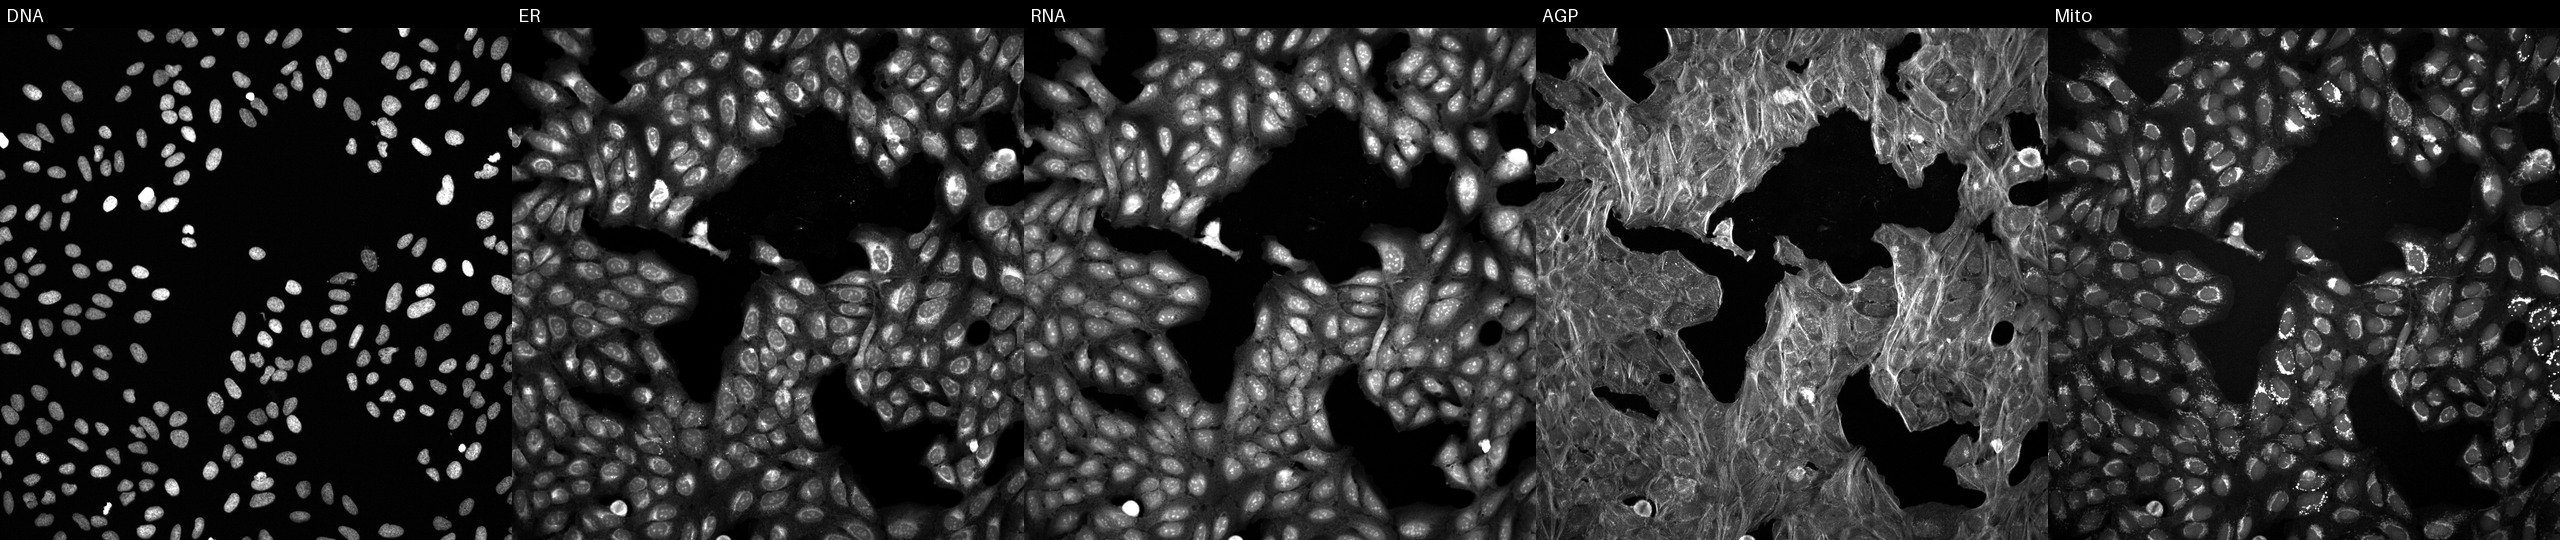
U2OS cells, Cell Painting assay, perturbed with a small-molecule compound (InChIKey VKSFDXKQRNZKKX-UHFFFAOYSA-N). Channels (left→right): DNA (nuclei); ER (endoplasmic reticulum); RNA (nucleoli and cytoplasmic RNA); AGP (actin cytoskeleton, Golgi, and plasma membrane); Mito (mitochondria). Each panel is percentile-stretched 16-bit fluorescence. Source 6, plate 110000293082, well G03.